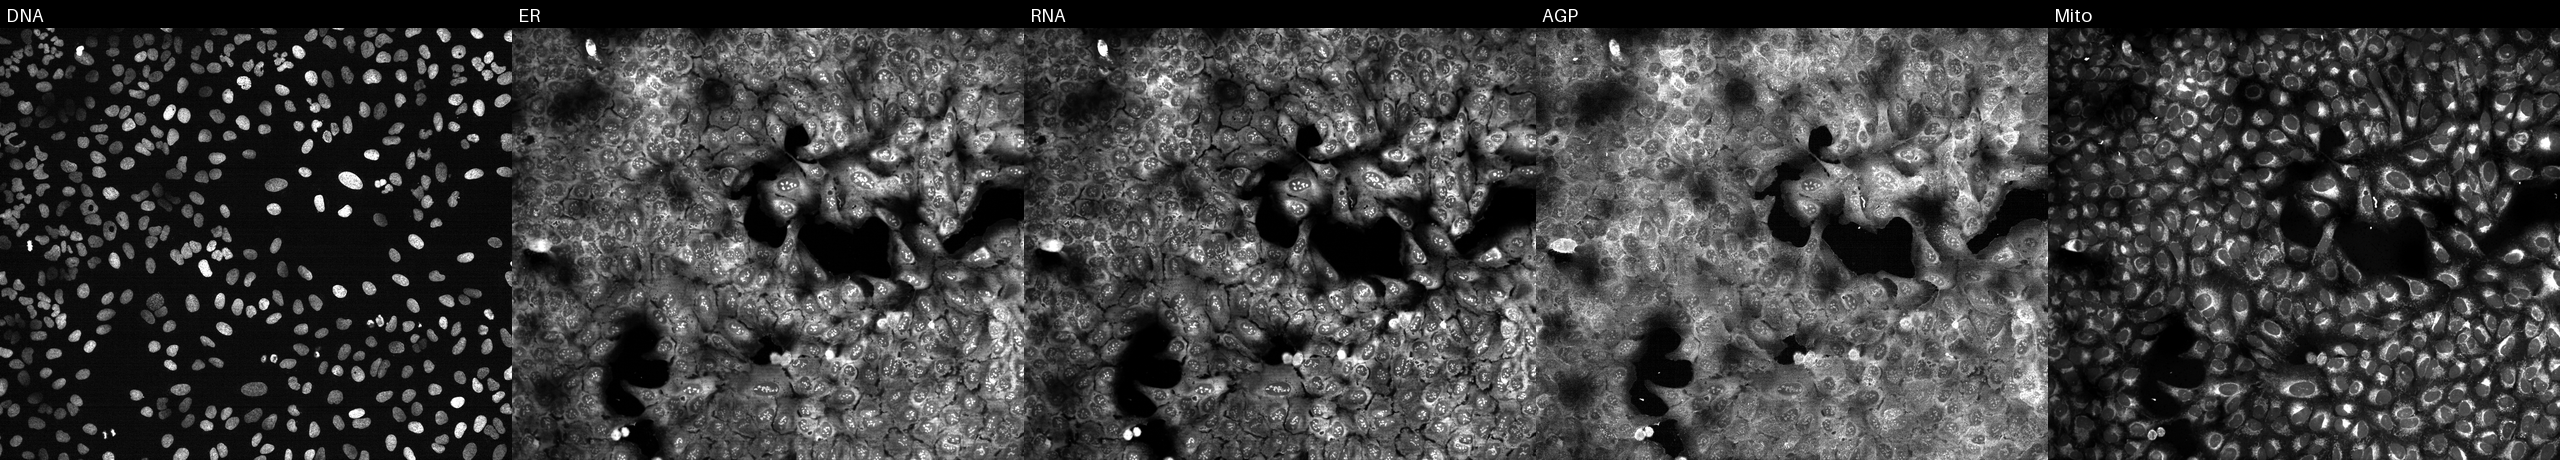
This image strip shows the five Cell Painting channels for a single field of U2OS cells with NAT2 knocked out by CRISPR (JUMP id JCP2022_804439). From left to right: DNA, ER, RNA, AGP, and Mito. Source 13, plate CP-CC9-R3-02, well J15.